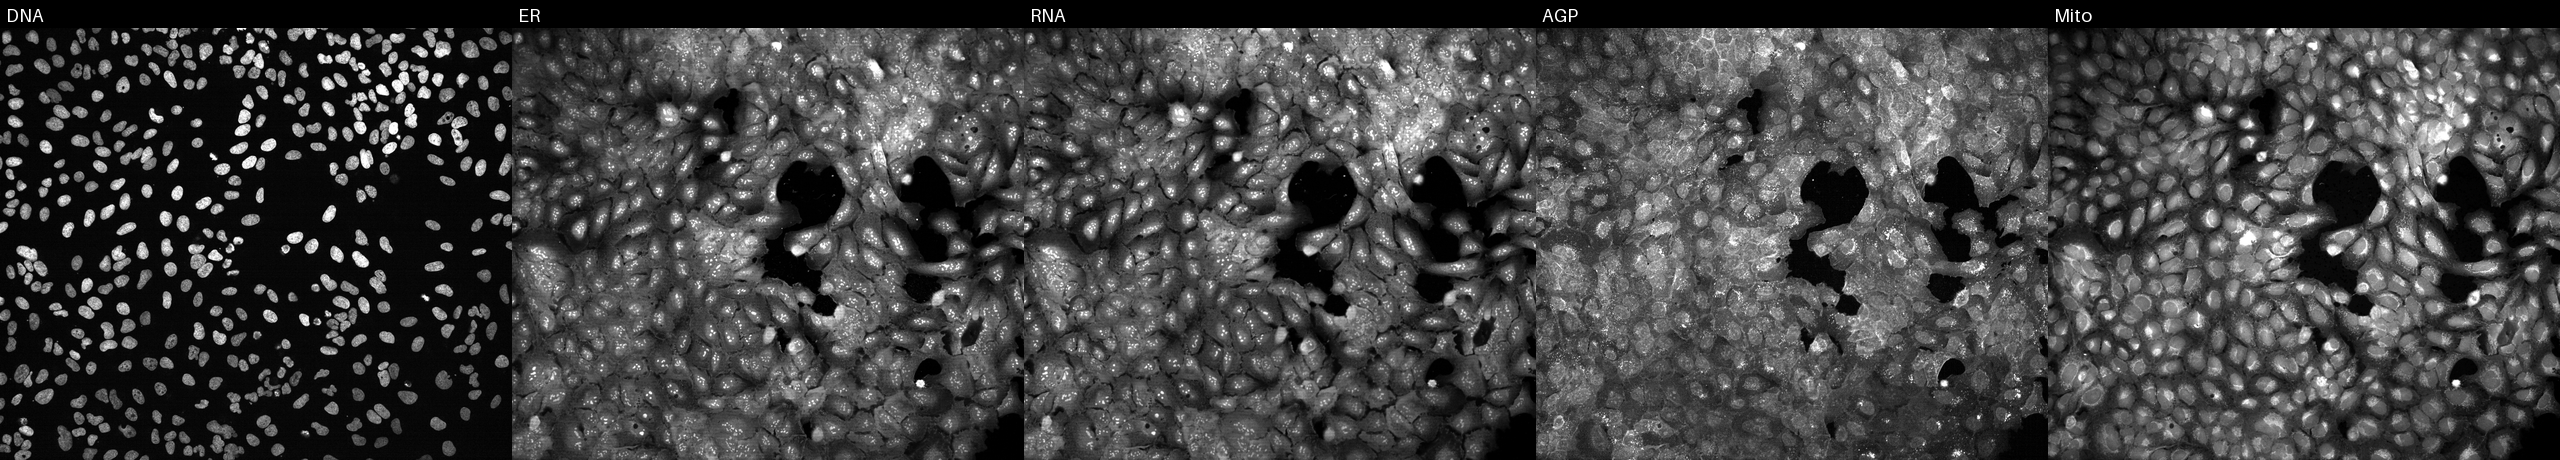
JUMP Cell Painting — CRISPR plate. U2OS cells following CRISPR knockout of ALDH5A1. From left to right: Hoechst 33342, concanavalin A, SYTO 14, phalloidin and WGA, MitoTracker. Source 13, plate CP-CC9-R1-02, well M11.